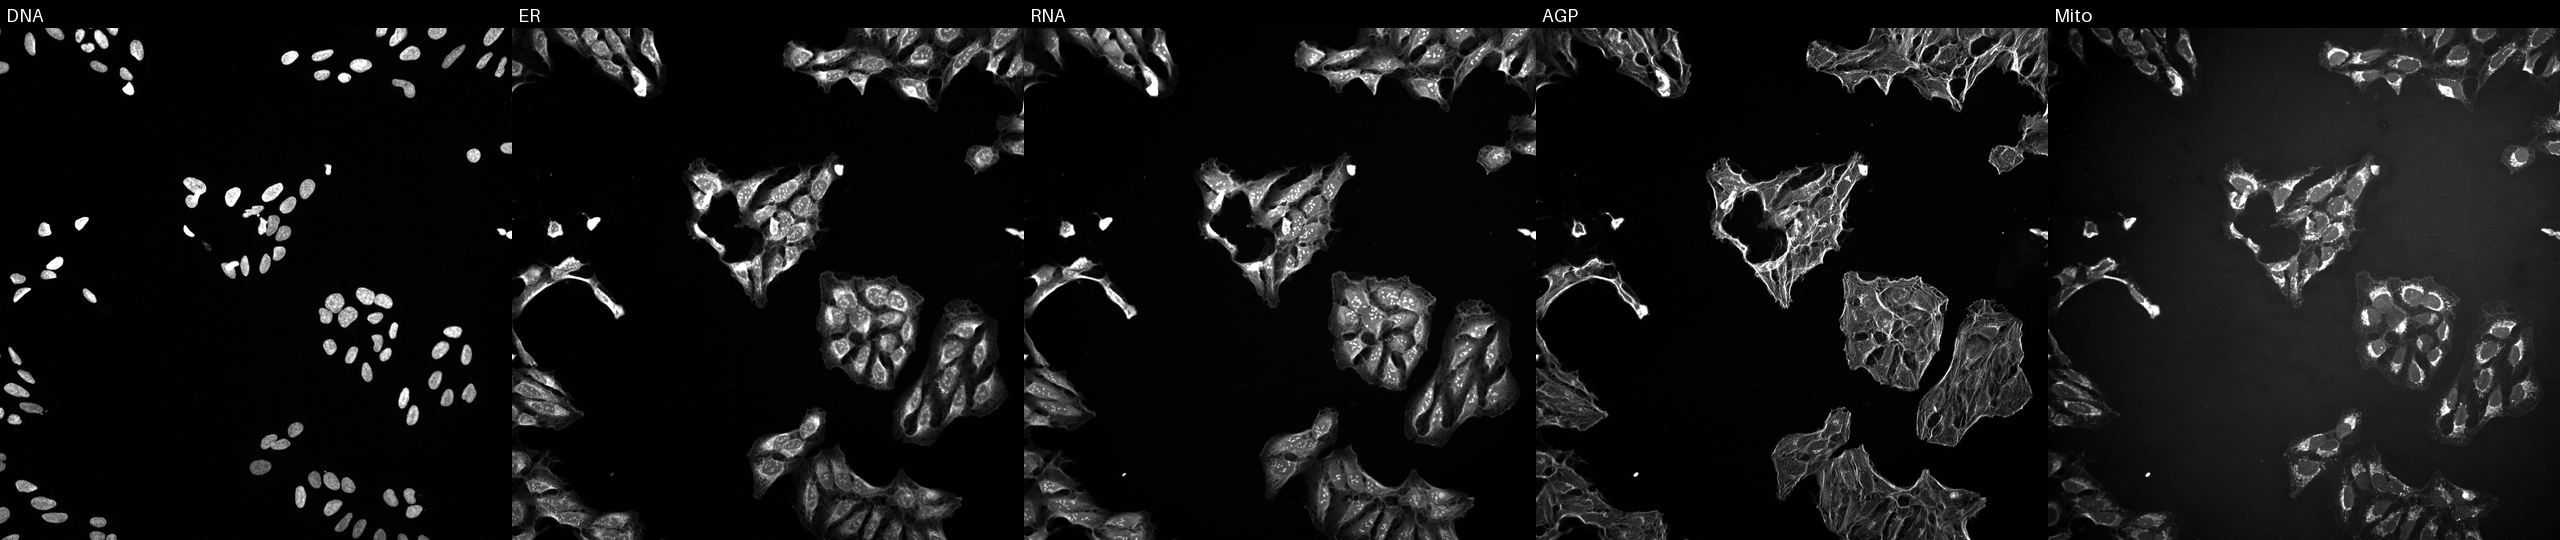
High-content fluorescence microscopy (Cell Painting). Cell line: U2OS. Perturbation: exposed to a small-molecule compound (InChIKey AGNWVEJTZJIJIM-UHFFFAOYSA-N). From left to right: Hoechst 33342, concanavalin A, SYTO 14, phalloidin and WGA, MitoTracker.